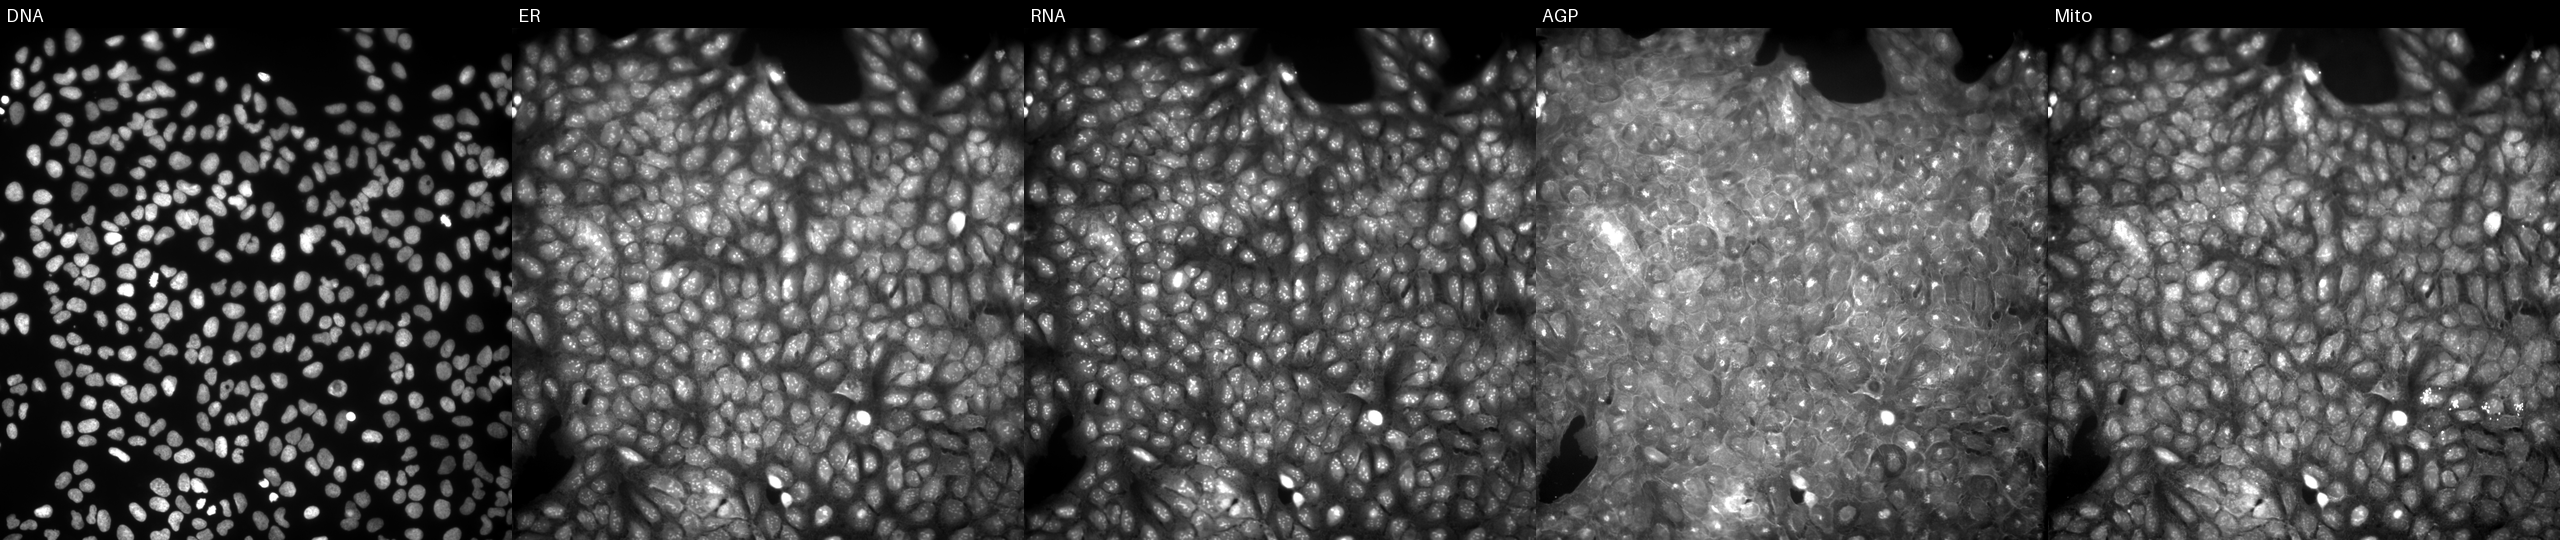
Channels (left→right): DNA (nuclei); ER (endoplasmic reticulum); RNA (nucleoli and cytoplasmic RNA); AGP (actin cytoskeleton, Golgi, and plasma membrane); Mito (mitochondria). U2OS osteosarcoma cells exposed to a small-molecule compound (InChIKey QNFGFJQLGPBPJR-UHFFFAOYSA-N). Cell Painting assay, JUMP-CP dataset.